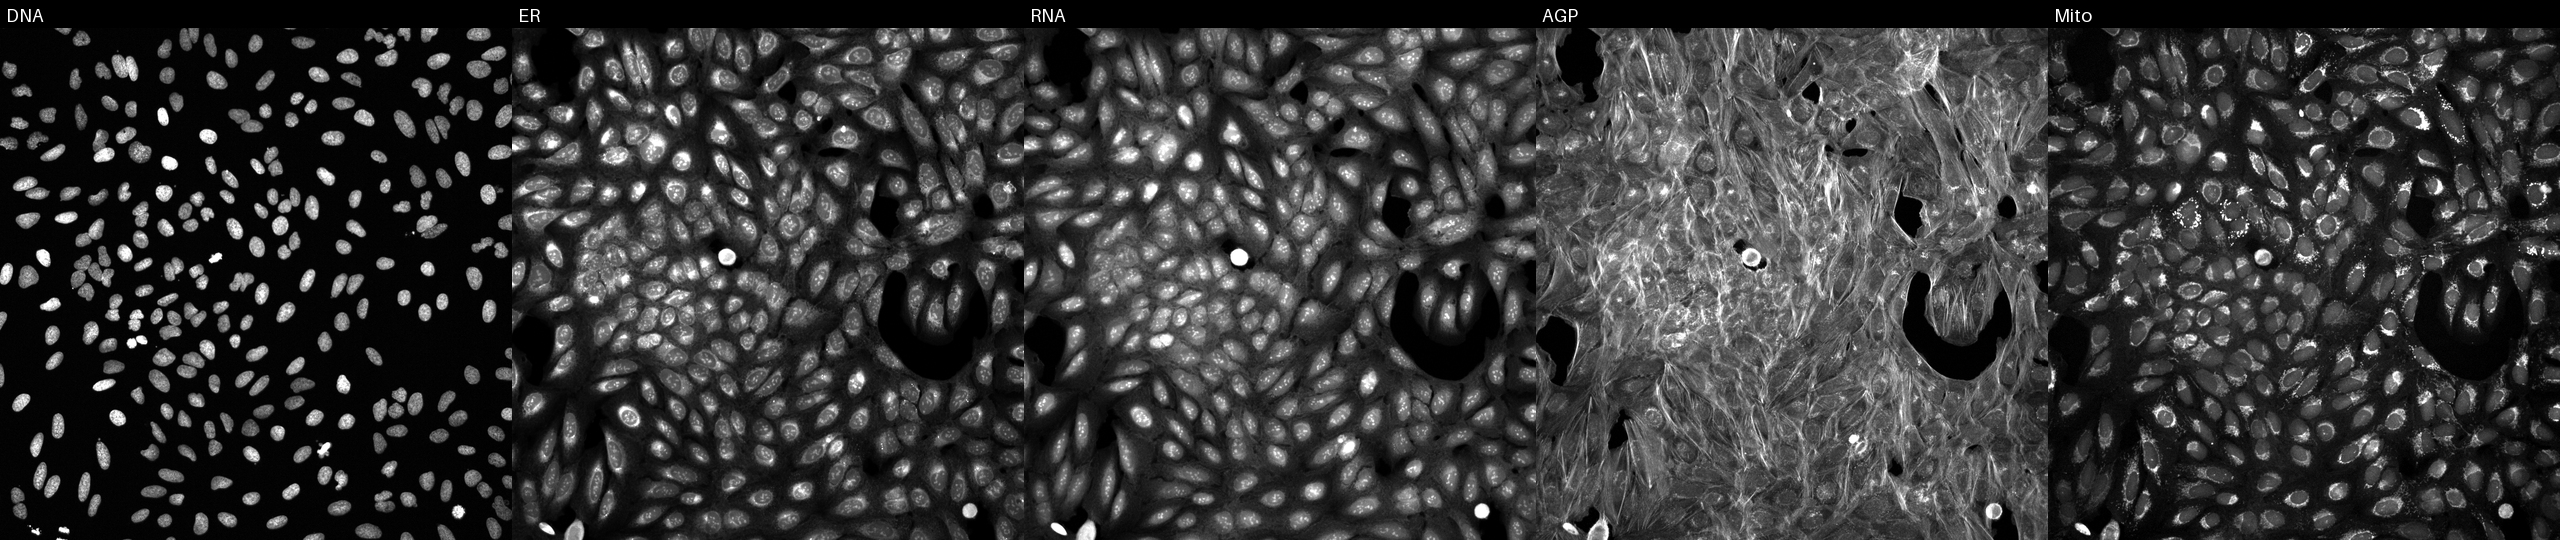
JUMP Cell Painting — COMPOUND plate. U2OS cells exposed to a small-molecule compound (InChIKey QMDPPYBZTJYYKS-UHFFFAOYSA-N) (JUMP id JCP2022_074378). Channels (left→right): DNA (nuclei); ER (endoplasmic reticulum); RNA (nucleoli and cytoplasmic RNA); AGP (actin cytoskeleton, Golgi, and plasma membrane); Mito (mitochondria).